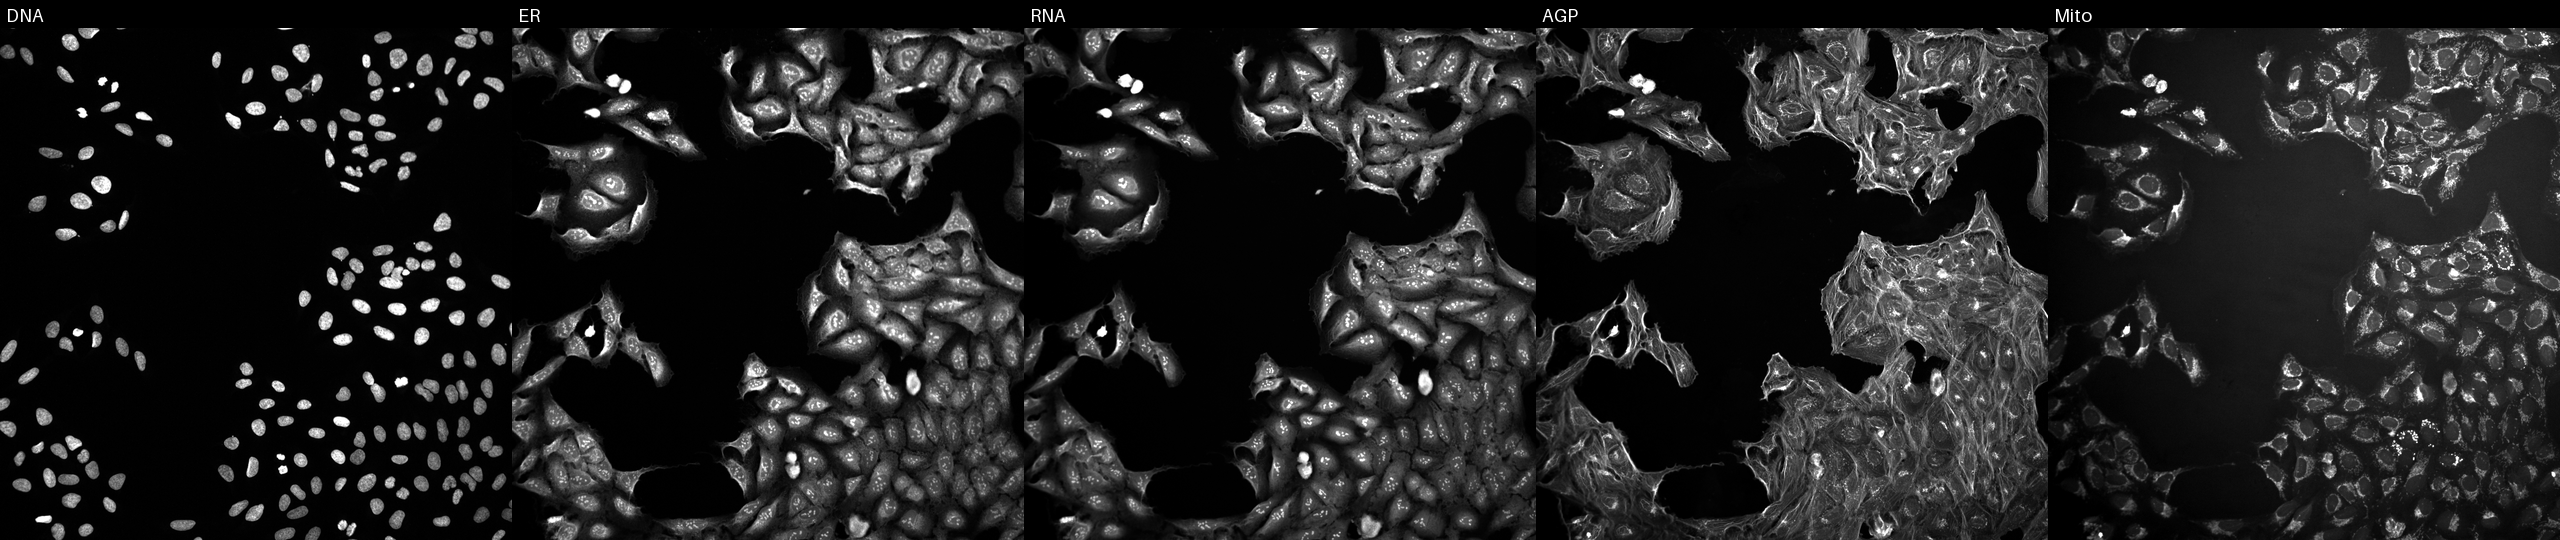
High-content fluorescence microscopy (Cell Painting). Cell line: U2OS. Perturbation: treated with a small-molecule compound (InChIKey HULPONUAINYLQQ-UHFFFAOYSA-N). From left to right: DNA, ER, RNA, AGP, and Mito.